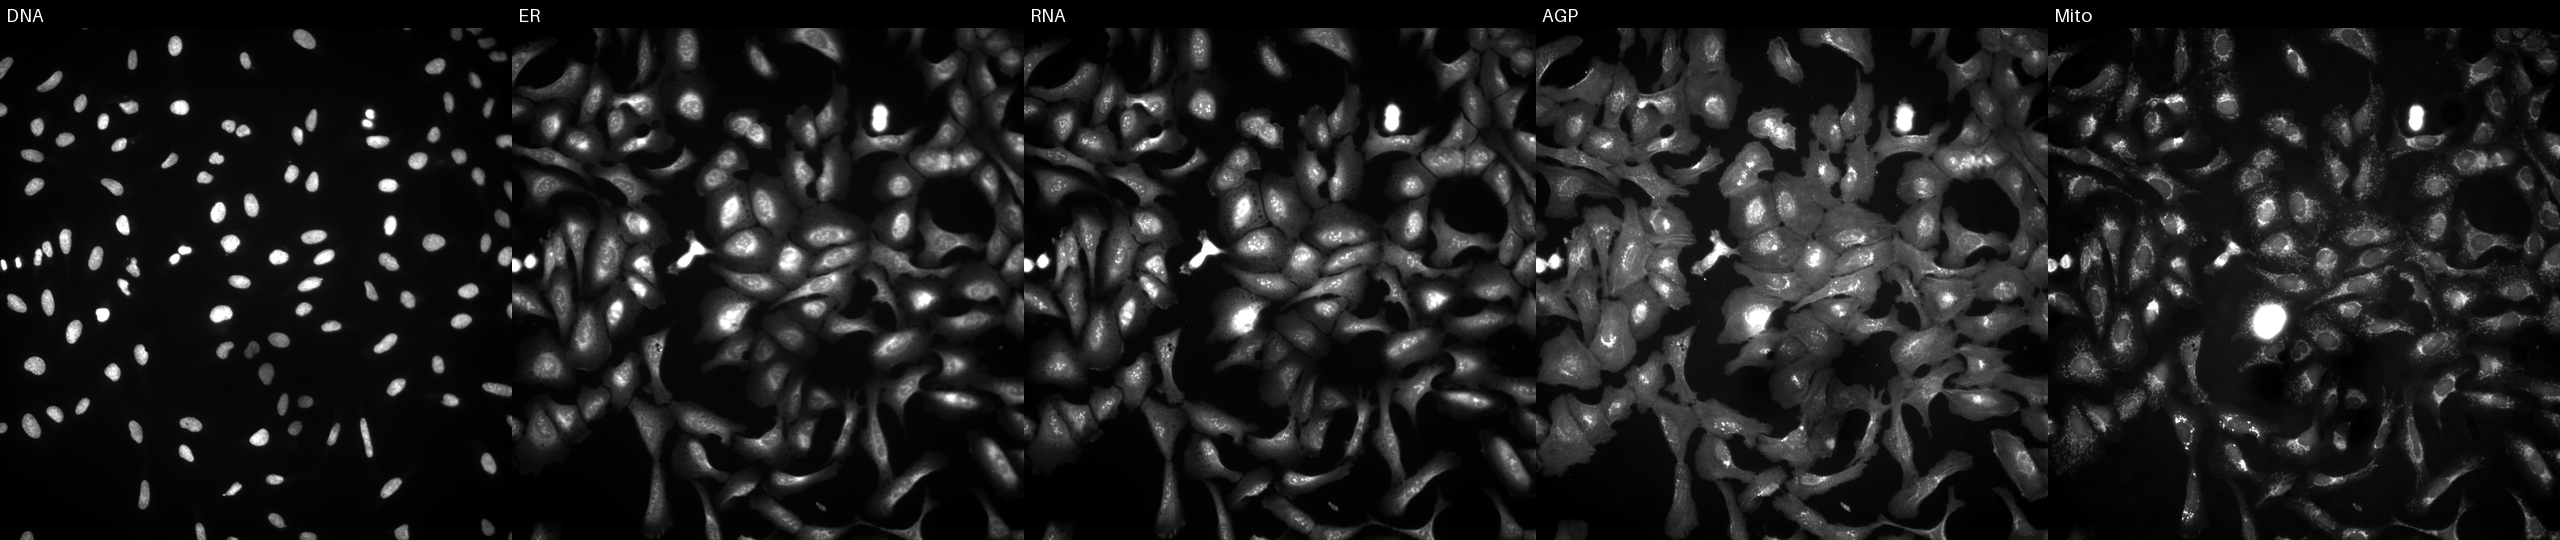
From left to right: DNA (nuclei); ER (endoplasmic reticulum); RNA (nucleoli and cytoplasmic RNA); AGP (actin cytoskeleton, Golgi, and plasma membrane); Mito (mitochondria). U2OS osteosarcoma cells with SULT1A3 overexpressed (ORF) (JUMP id JCP2022_906566). Cell Painting assay, JUMP-CP dataset.